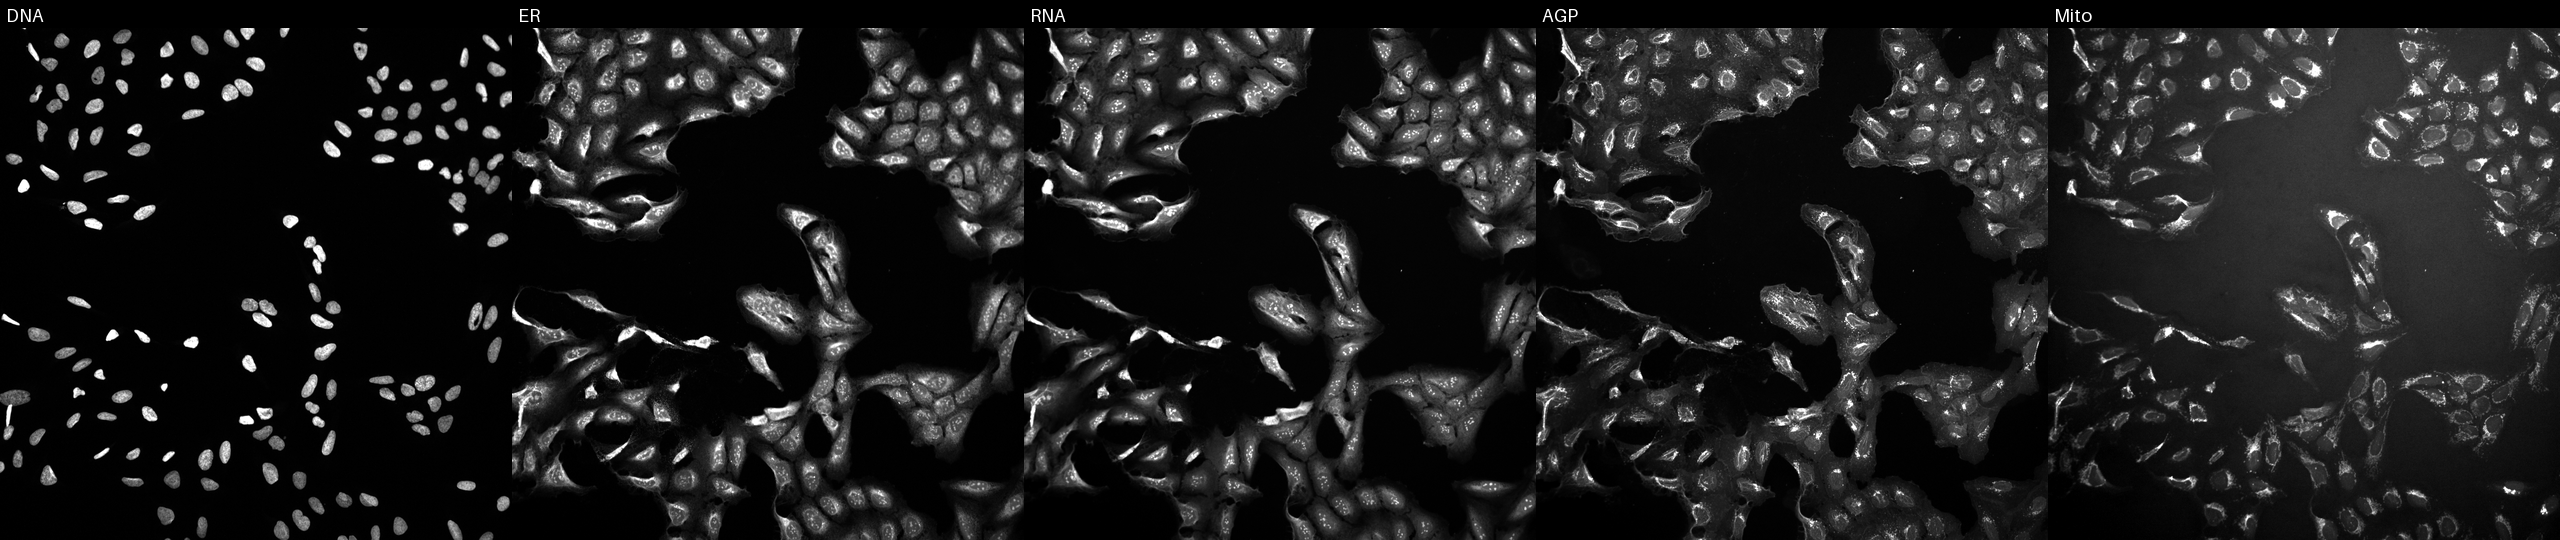
Five-channel Cell Painting image of U2OS cells exposed to DMSO alone as a negative control. Channels (left→right): Hoechst 33342, concanavalin A, SYTO 14, phalloidin and WGA, MitoTracker.